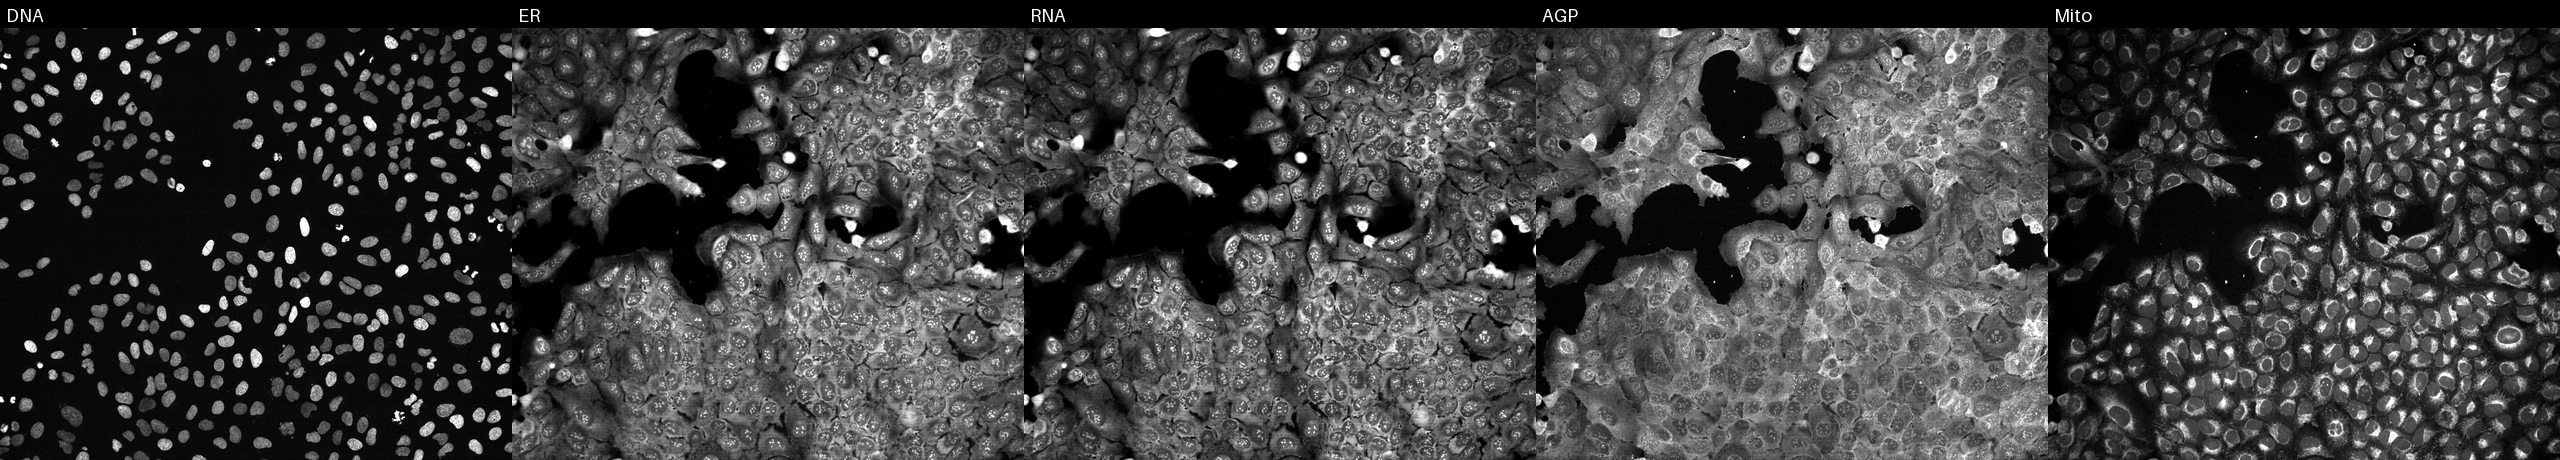
JUMP Cell Painting — CRISPR plate. U2OS cells CRISPR-edited to disrupt PCYT2 (JUMP id JCP2022_804976). Channels (left→right): DNA (nuclei); ER (endoplasmic reticulum); RNA (nucleoli and cytoplasmic RNA); AGP (actin cytoskeleton, Golgi, and plasma membrane); Mito (mitochondria).